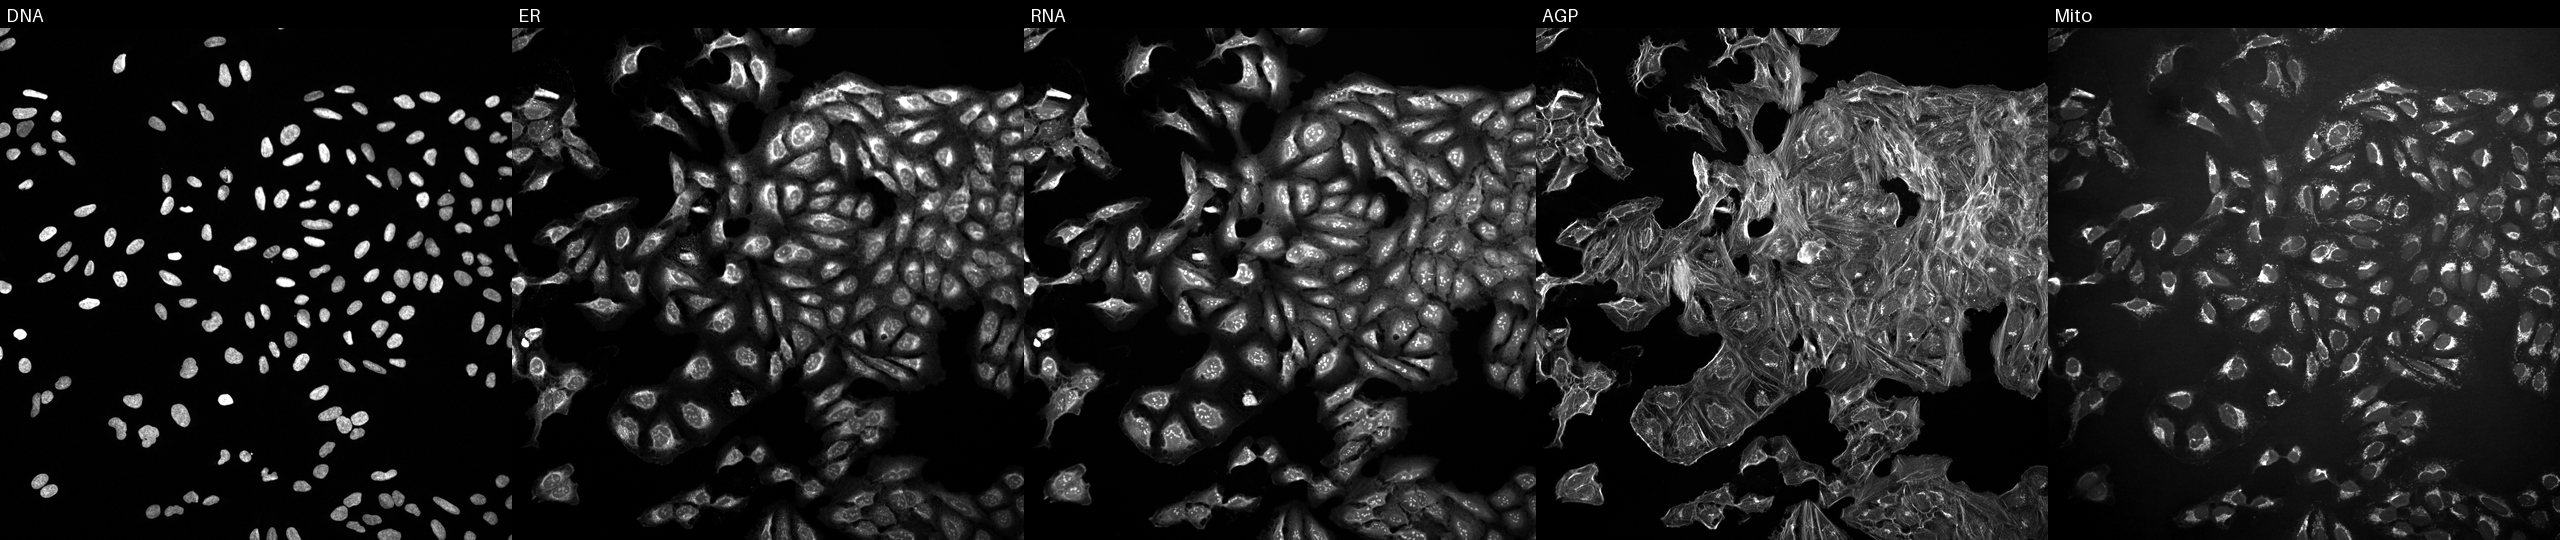
JUMP Cell Painting — TARGET2 plate. U2OS cells exposed to DMSO alone as a negative control (JUMP id JCP2022_033924). Panels show, left to right, Hoechst 33342, concanavalin A, SYTO 14, phalloidin and WGA, MitoTracker.